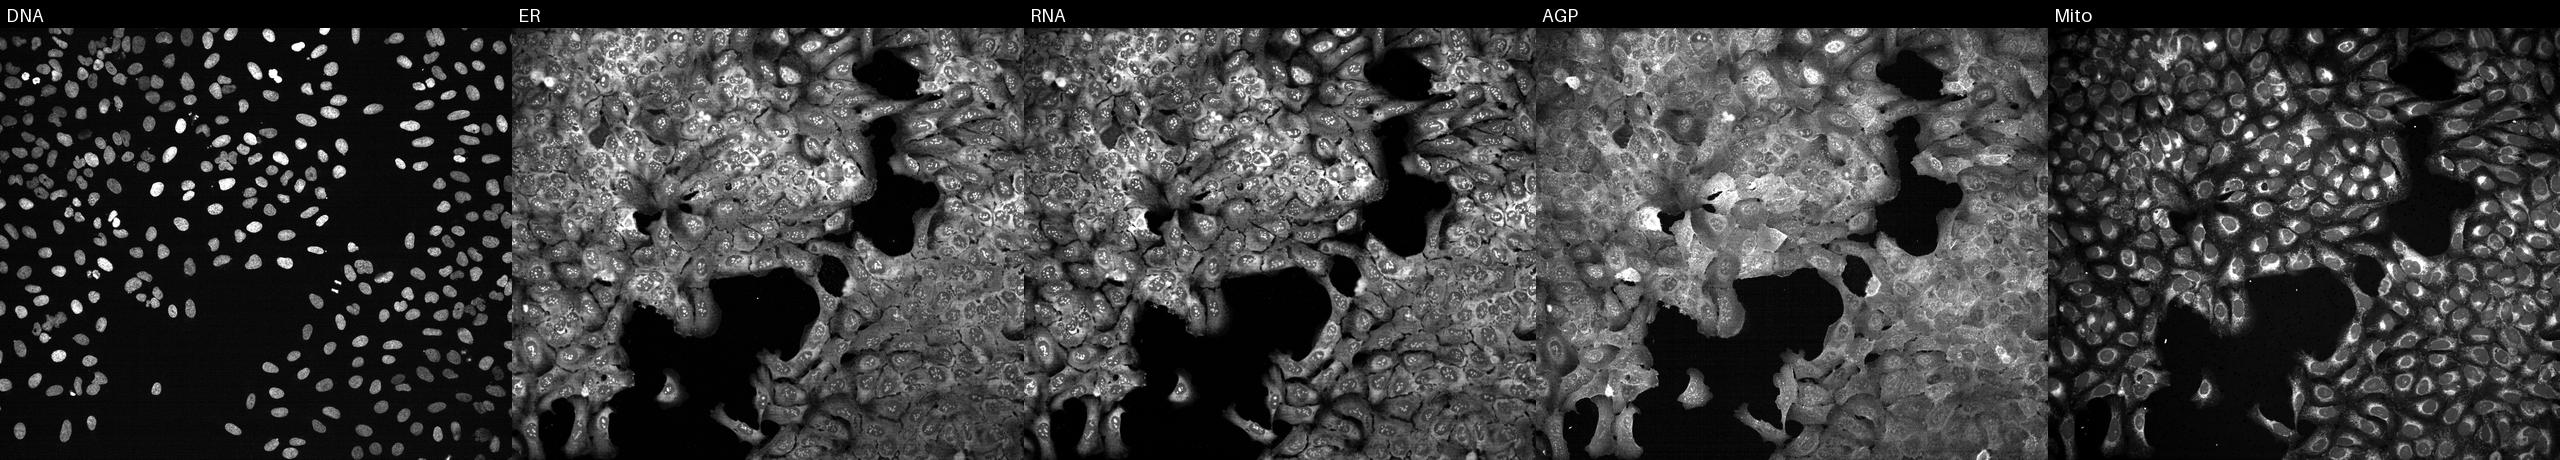
High-content fluorescence microscopy (Cell Painting). Cell line: U2OS. Perturbation: following CRISPR knockout of MDH2 (JUMP id JCP2022_804087). Panels show, left to right, Hoechst 33342, concanavalin A, SYTO 14, phalloidin and WGA, MitoTracker. Source 13, plate CP-CC9-R2-02, well M15.